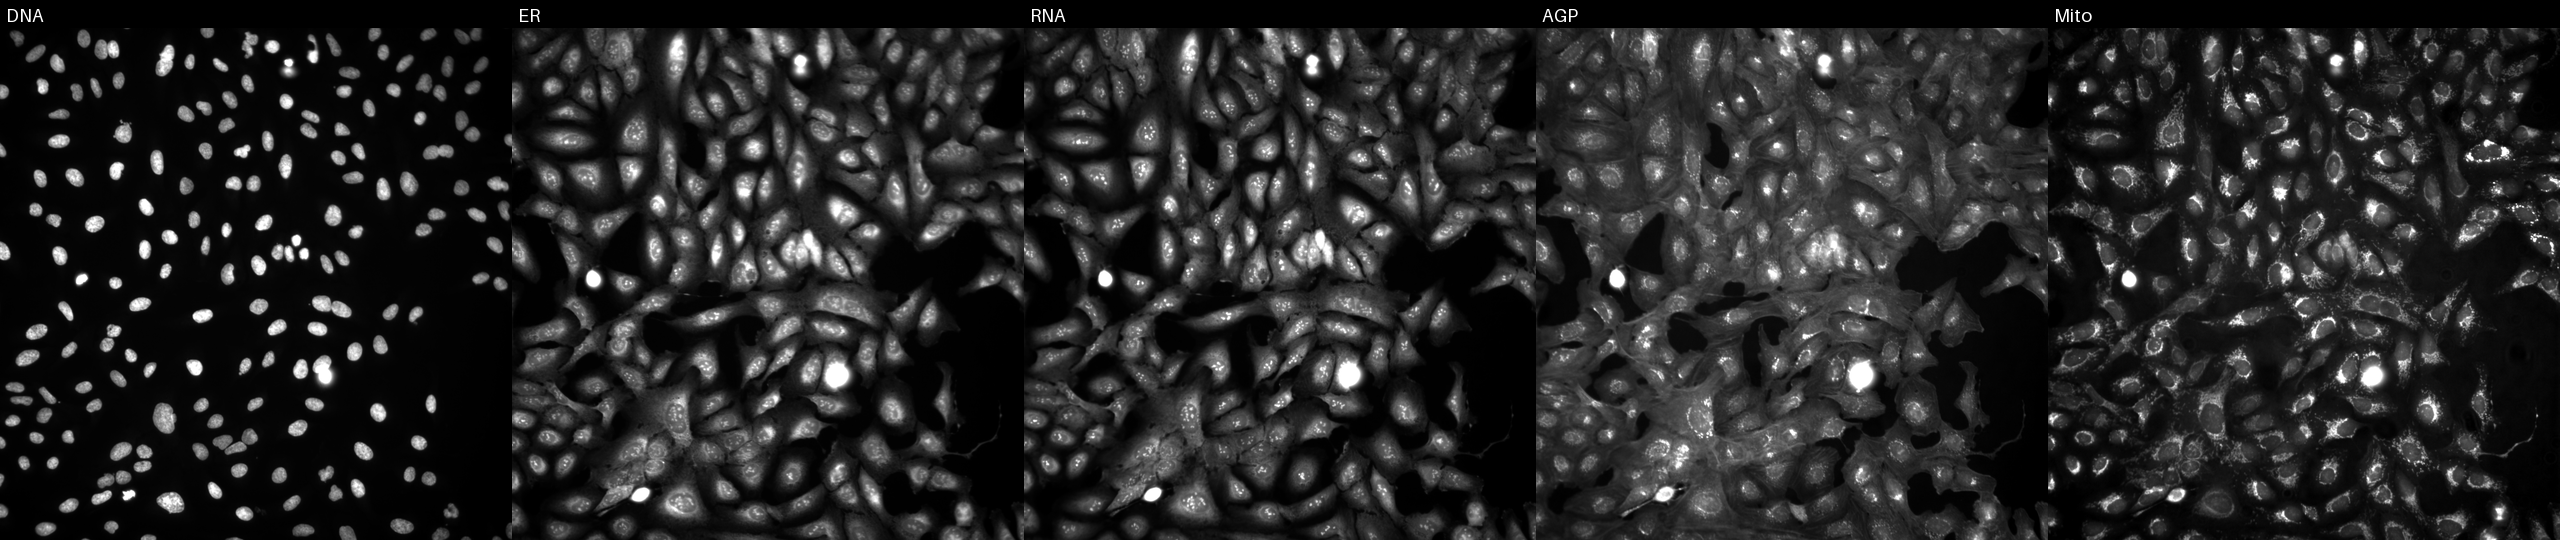
Panels show, left to right, DNA (nuclei); ER (endoplasmic reticulum); RNA (nucleoli and cytoplasmic RNA); AGP (actin cytoskeleton, Golgi, and plasma membrane); Mito (mitochondria). U2OS osteosarcoma cells untreated (empty-well control). Cell Painting assay, JUMP-CP dataset.